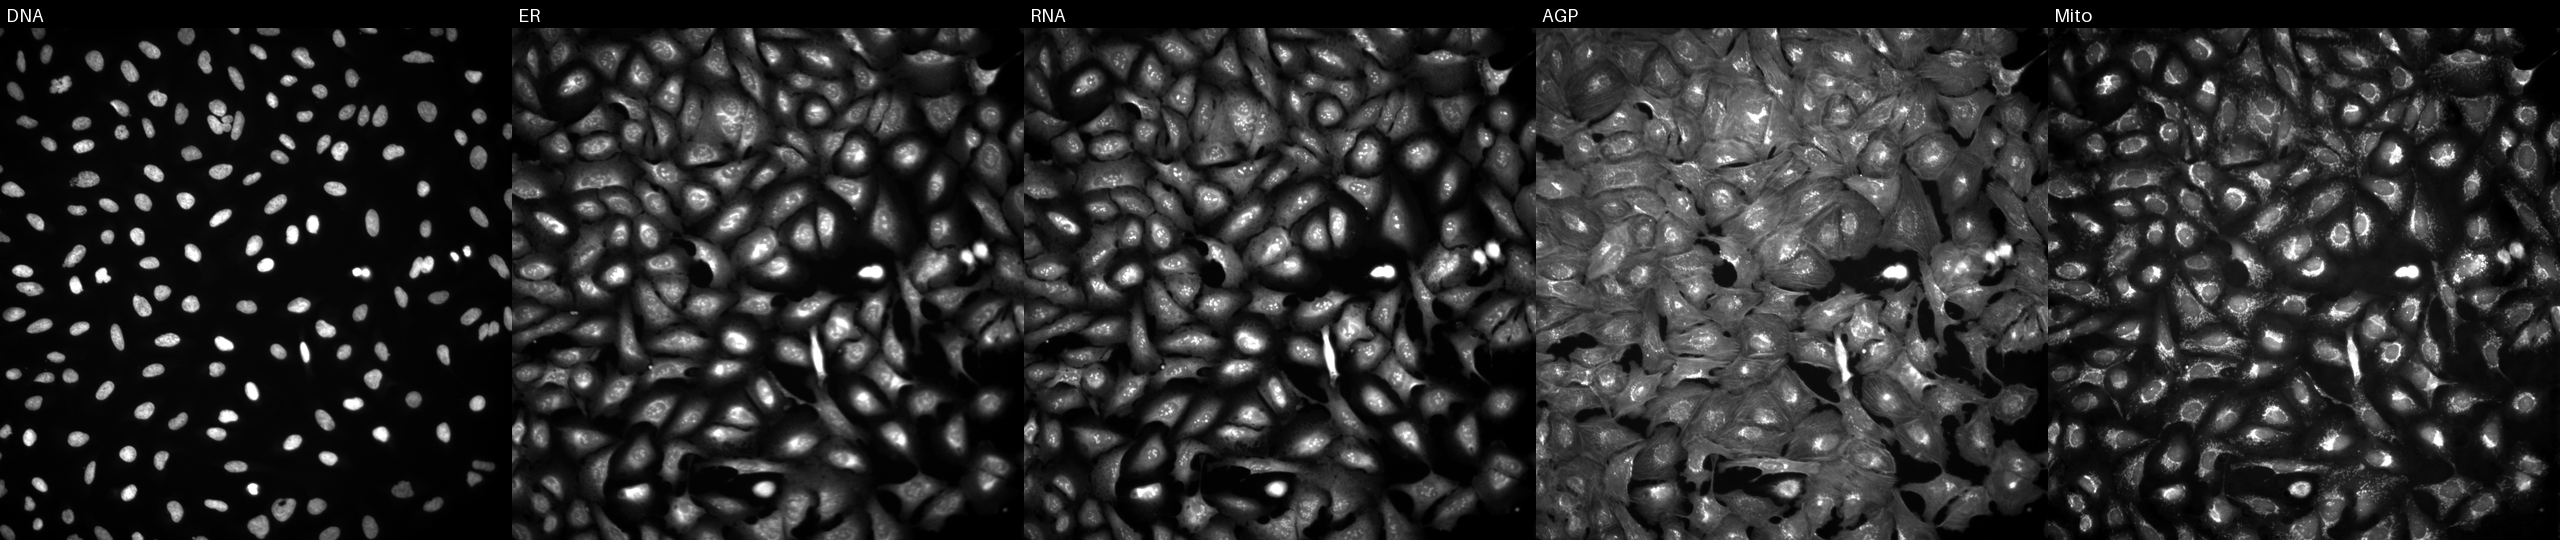
This image strip shows the five Cell Painting channels for a single field of U2OS cells with YES1 overexpressed (ORF). The five panels, left to right, show DNA (nuclei); ER (endoplasmic reticulum); RNA (nucleoli and cytoplasmic RNA); AGP (actin cytoskeleton, Golgi, and plasma membrane); Mito (mitochondria).